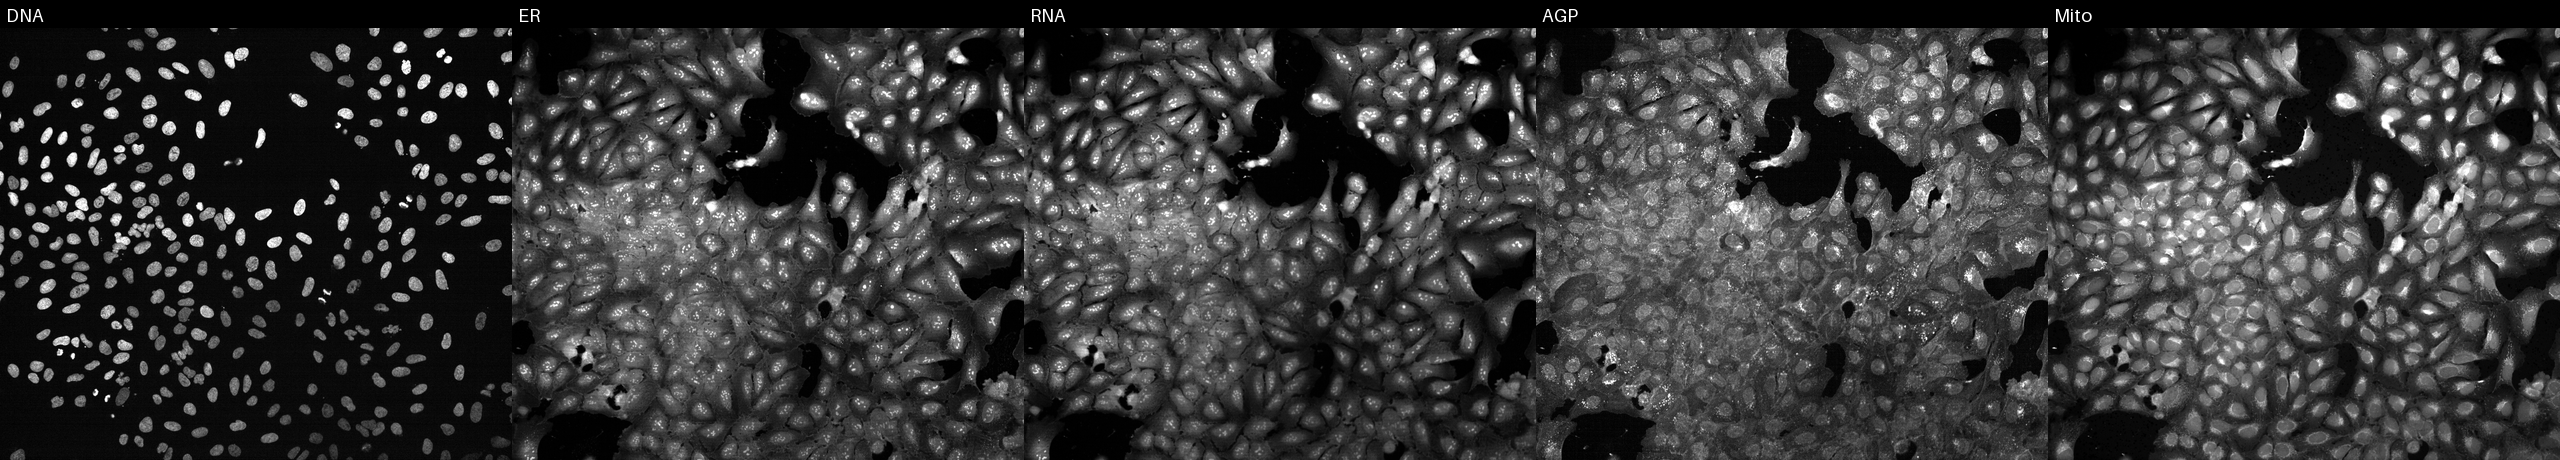
U2OS cells, Cell Painting assay, following CRISPR knockout of SLC31A2 (JUMP id JCP2022_806502). The five panels, left to right, show DNA (nuclei); ER (endoplasmic reticulum); RNA (nucleoli and cytoplasmic RNA); AGP (actin cytoskeleton, Golgi, and plasma membrane); Mito (mitochondria). Each panel is percentile-stretched 16-bit fluorescence. Source 13, plate CP-CC9-R1-02, well O07.